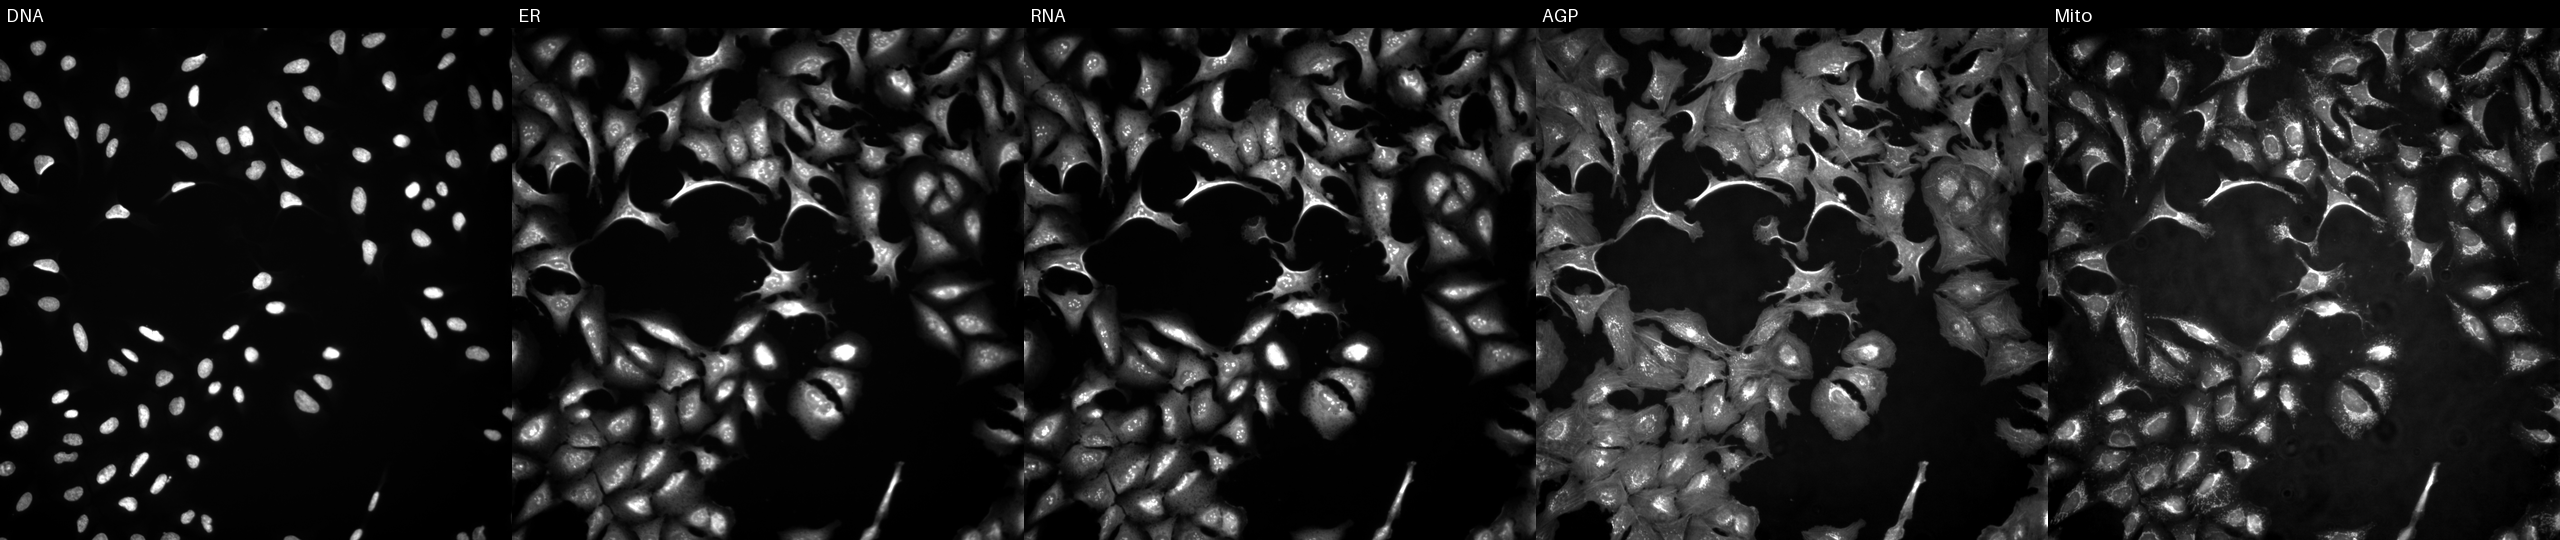
JUMP Cell Painting — ORF plate. U2OS cells transduced with an ORF construct for EPHA1. Channels (left→right): DNA, ER, RNA, AGP, and Mito.